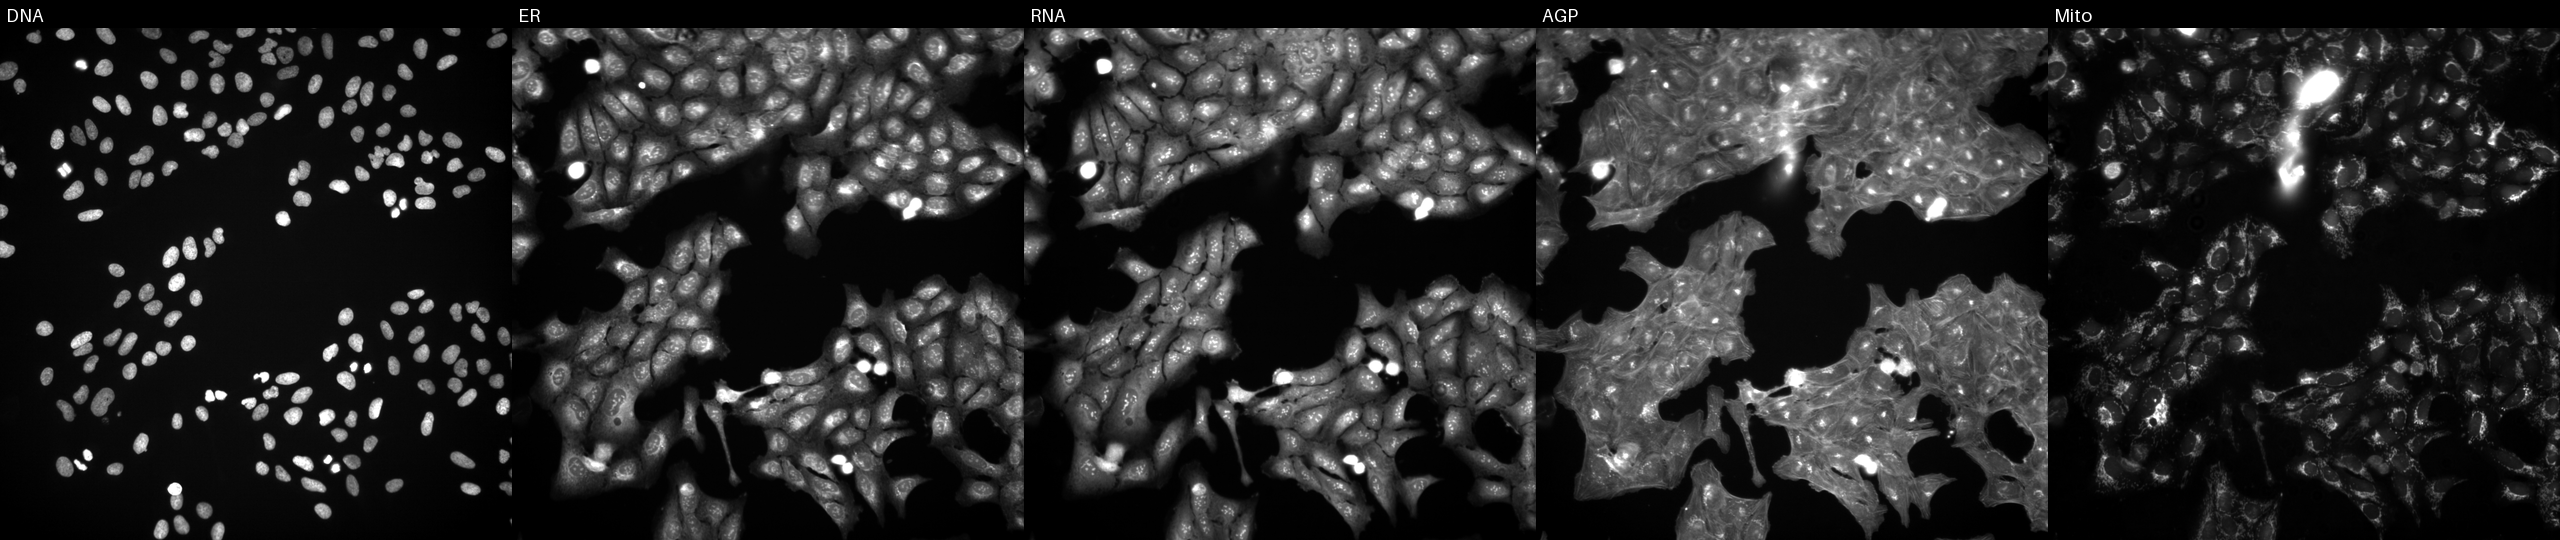
This image strip shows the five Cell Painting channels for a single field of U2OS cells exposed to a small-molecule compound. Panels show, left to right, DNA, ER, RNA, AGP, and Mito.